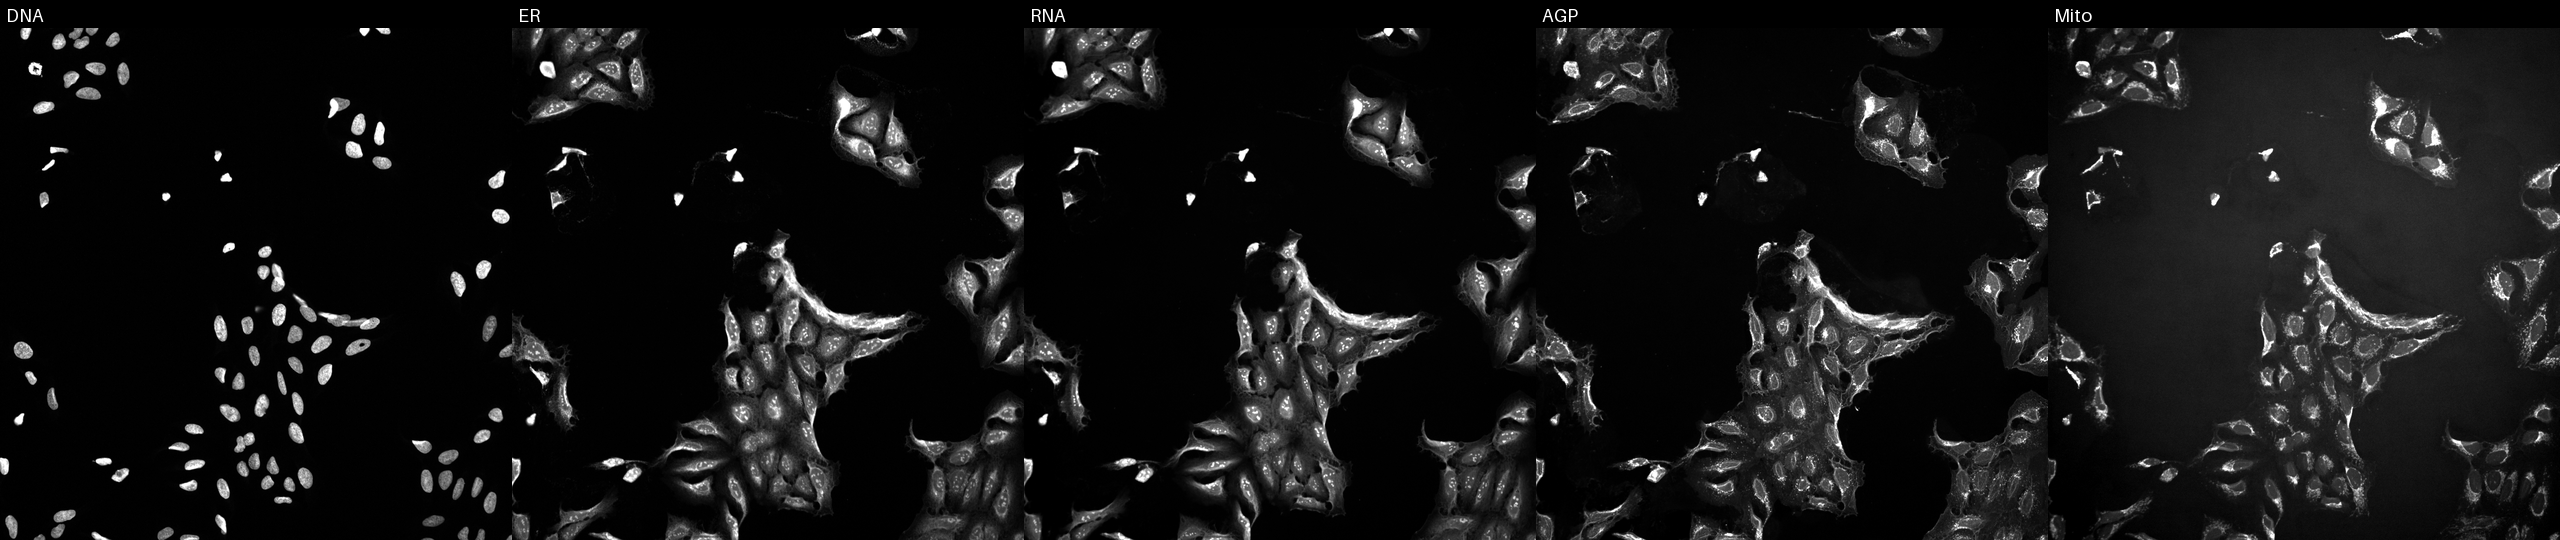
High-content fluorescence microscopy (Cell Painting). Cell line: U2OS. Perturbation: treated with a small-molecule compound (JUMP id JCP2022_016288). Panels show, left to right, DNA (nuclei); ER (endoplasmic reticulum); RNA (nucleoli and cytoplasmic RNA); AGP (actin cytoskeleton, Golgi, and plasma membrane); Mito (mitochondria).